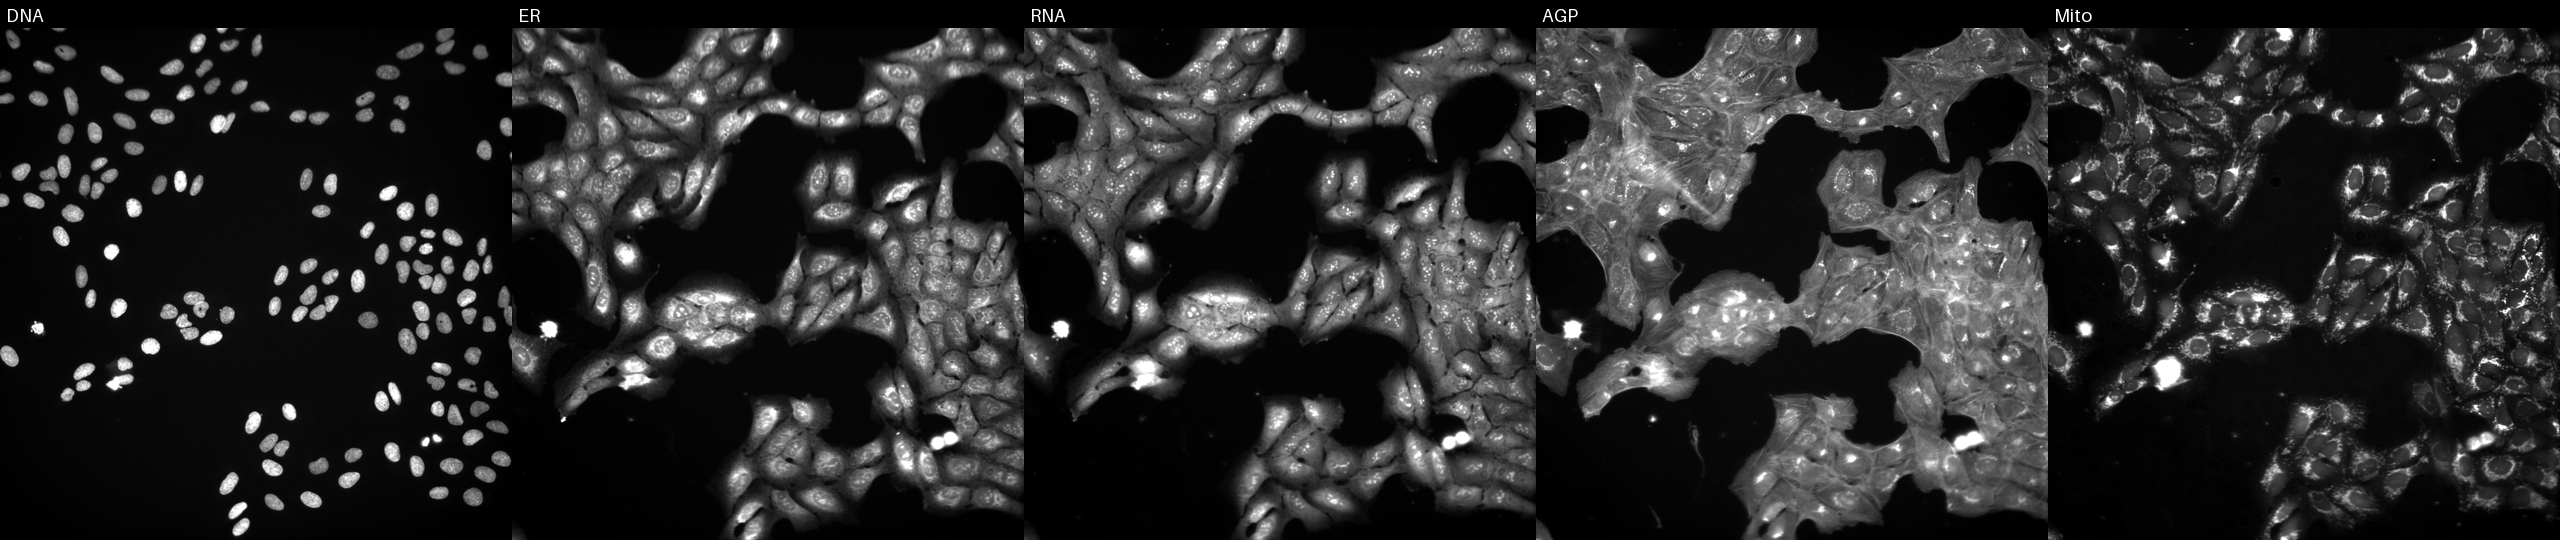
Five-channel Cell Painting image of U2OS cells perturbed with a small-molecule compound (InChIKey SMVLMDJEQWDEKL-UHFFFAOYSA-N) [SMILES: CCOC(=O)C1=C(C)N=C(C)C(C(=O)OCC)C1c1ccc(C)o1]. Panels show, left to right, DNA, ER, RNA, AGP, and Mito.